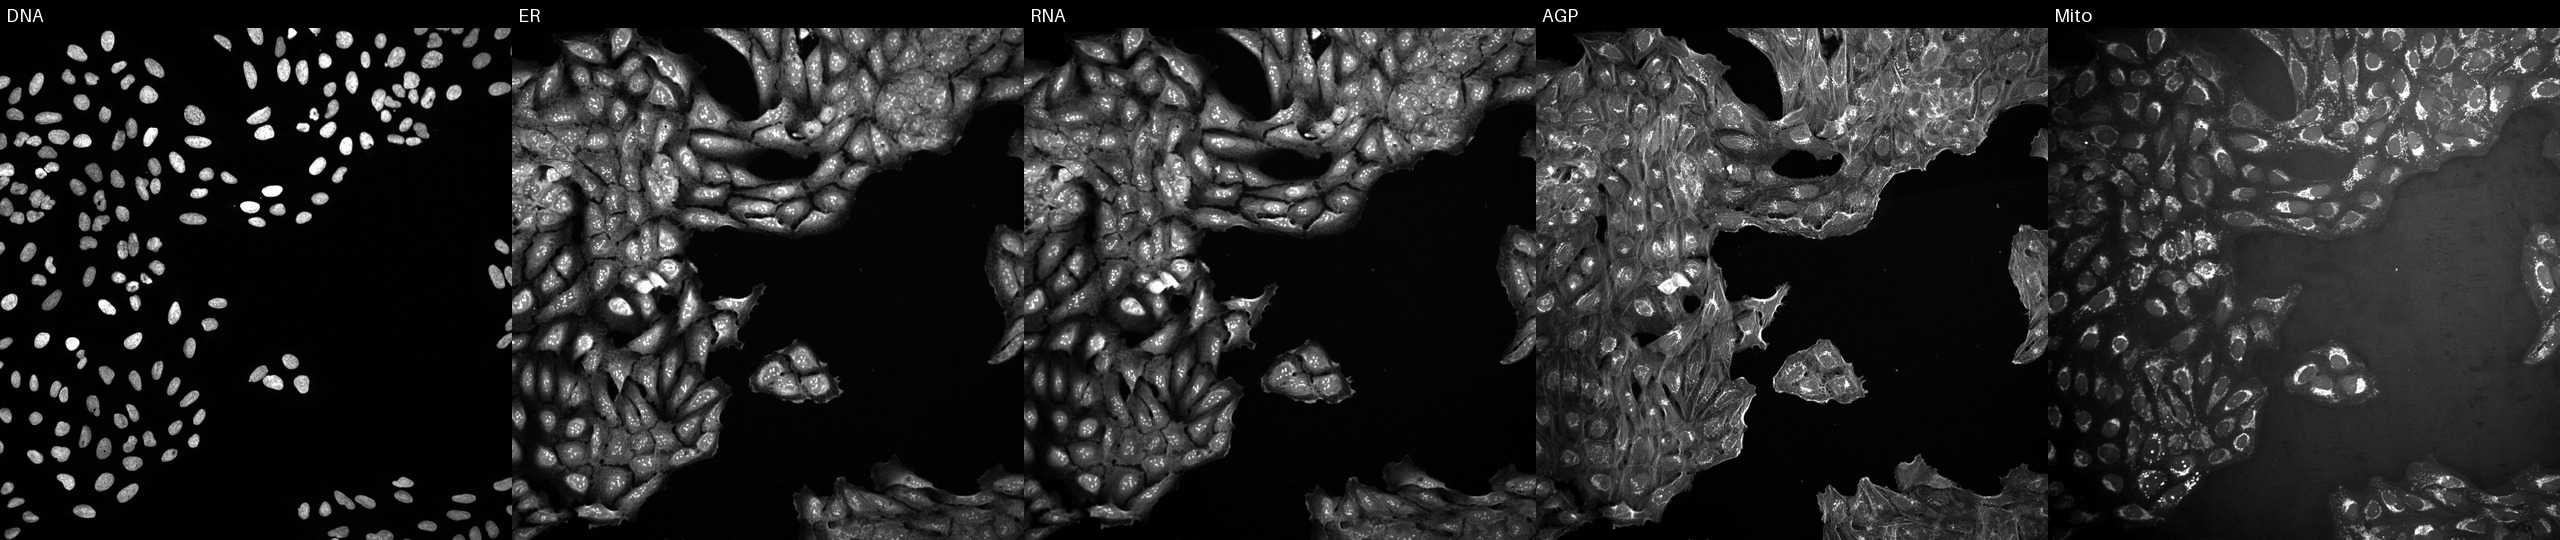
The five panels, left to right, show DNA, ER, RNA, AGP, and Mito. U2OS osteosarcoma cells treated with a small-molecule compound (InChIKey HVNHBHPOKTXSJO-UHFFFAOYSA-N) (JUMP id JCP2022_032868). Cell Painting assay, JUMP-CP dataset.